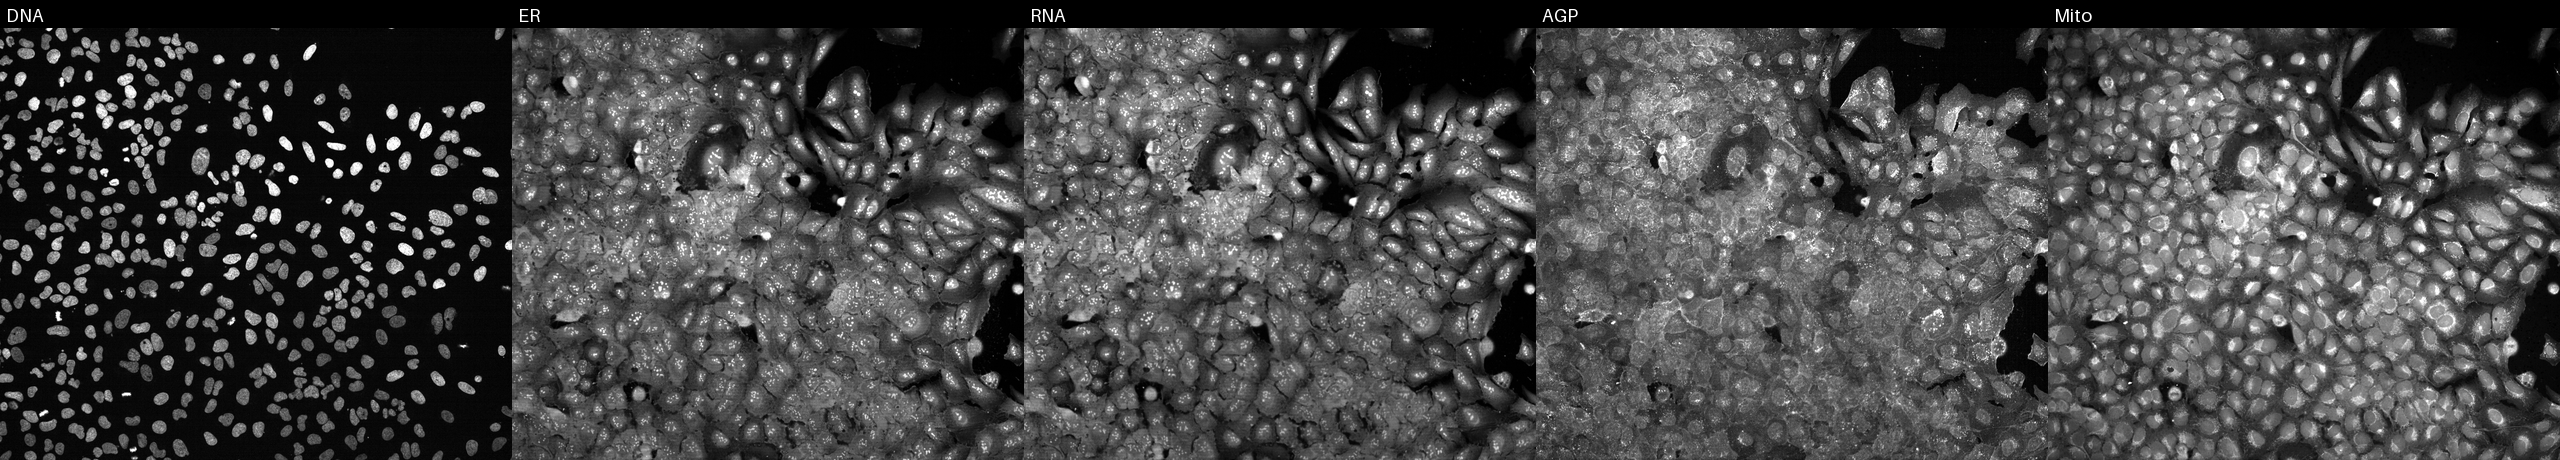
Five-channel Cell Painting image of U2OS cells CRISPR-edited to disrupt MTFMT. The five panels, left to right, show DNA, ER, RNA, AGP, and Mito.